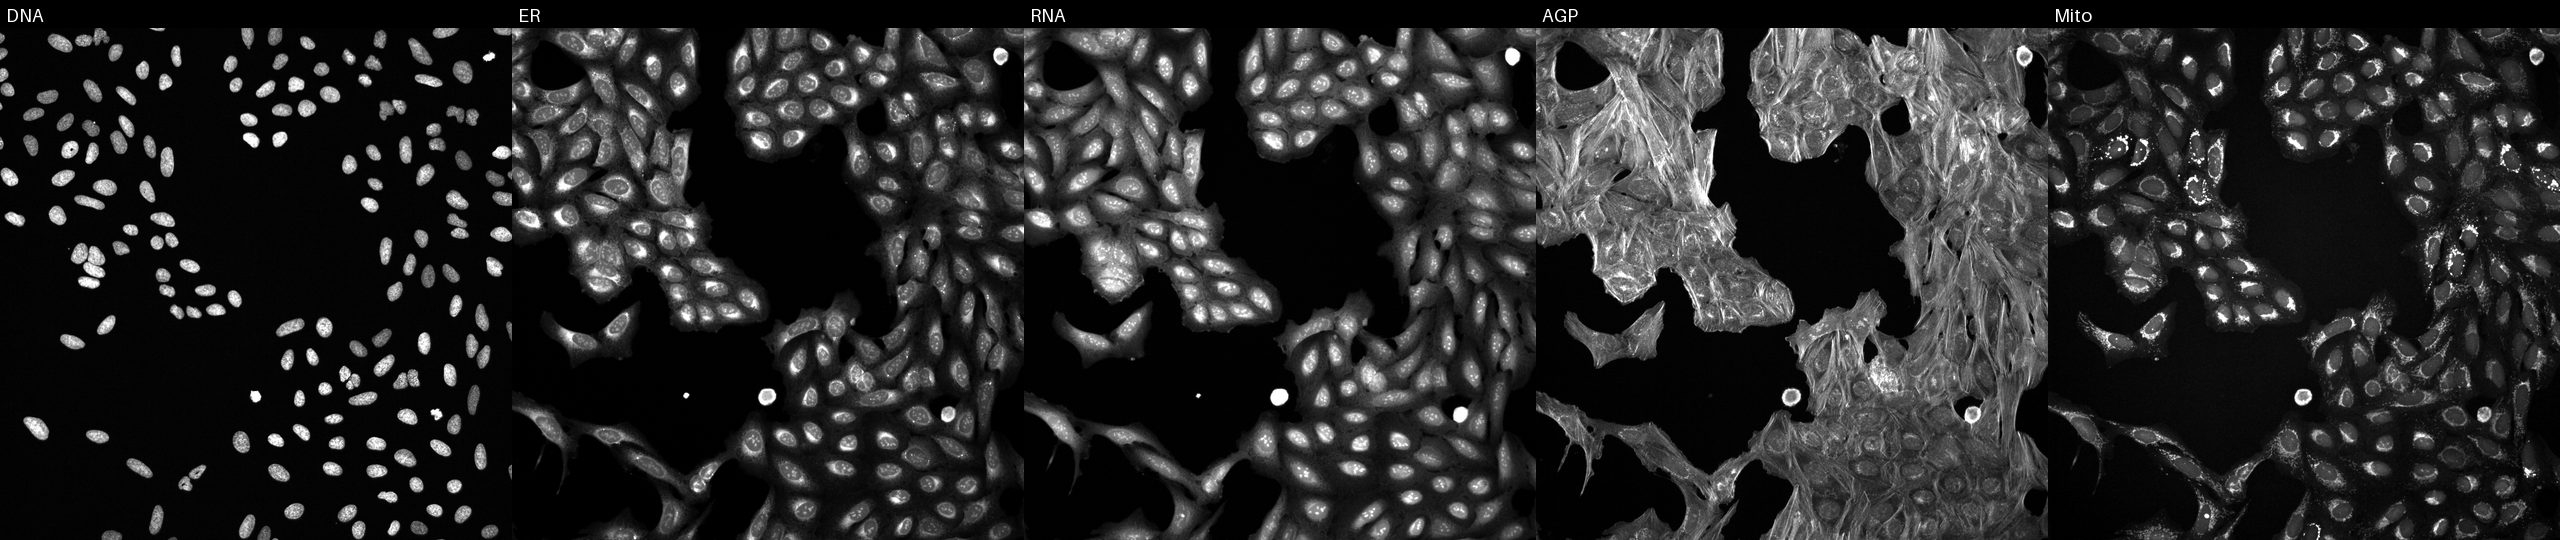
This image strip shows the five Cell Painting channels for a single field of U2OS cells perturbed with a small-molecule compound (InChIKey PIWKPBJCKXDKJR-UHFFFAOYSA-N) [SMILES: FC(F)OC(Cl)C(F)(F)F] (JUMP id JCP2022_068901). Channels (left→right): DNA (nuclei); ER (endoplasmic reticulum); RNA (nucleoli and cytoplasmic RNA); AGP (actin cytoskeleton, Golgi, and plasma membrane); Mito (mitochondria). Source 6, plate 110000293093, well K16.